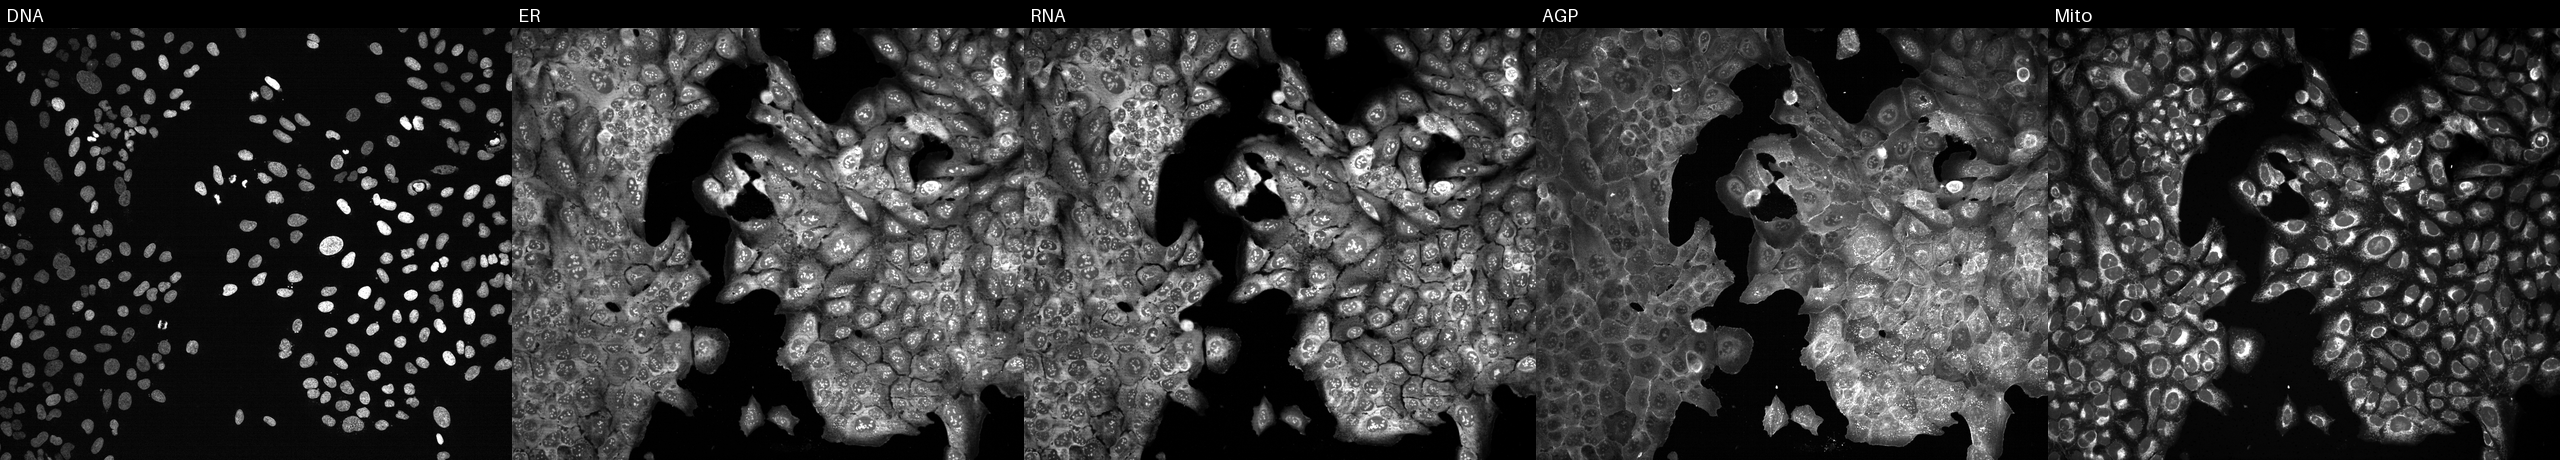
U2OS cells, Cell Painting assay, following CRISPR knockout of RHBDF1 (JUMP id JCP2022_805942). Channels (left→right): Hoechst 33342, concanavalin A, SYTO 14, phalloidin and WGA, MitoTracker. Each panel is percentile-stretched 16-bit fluorescence.